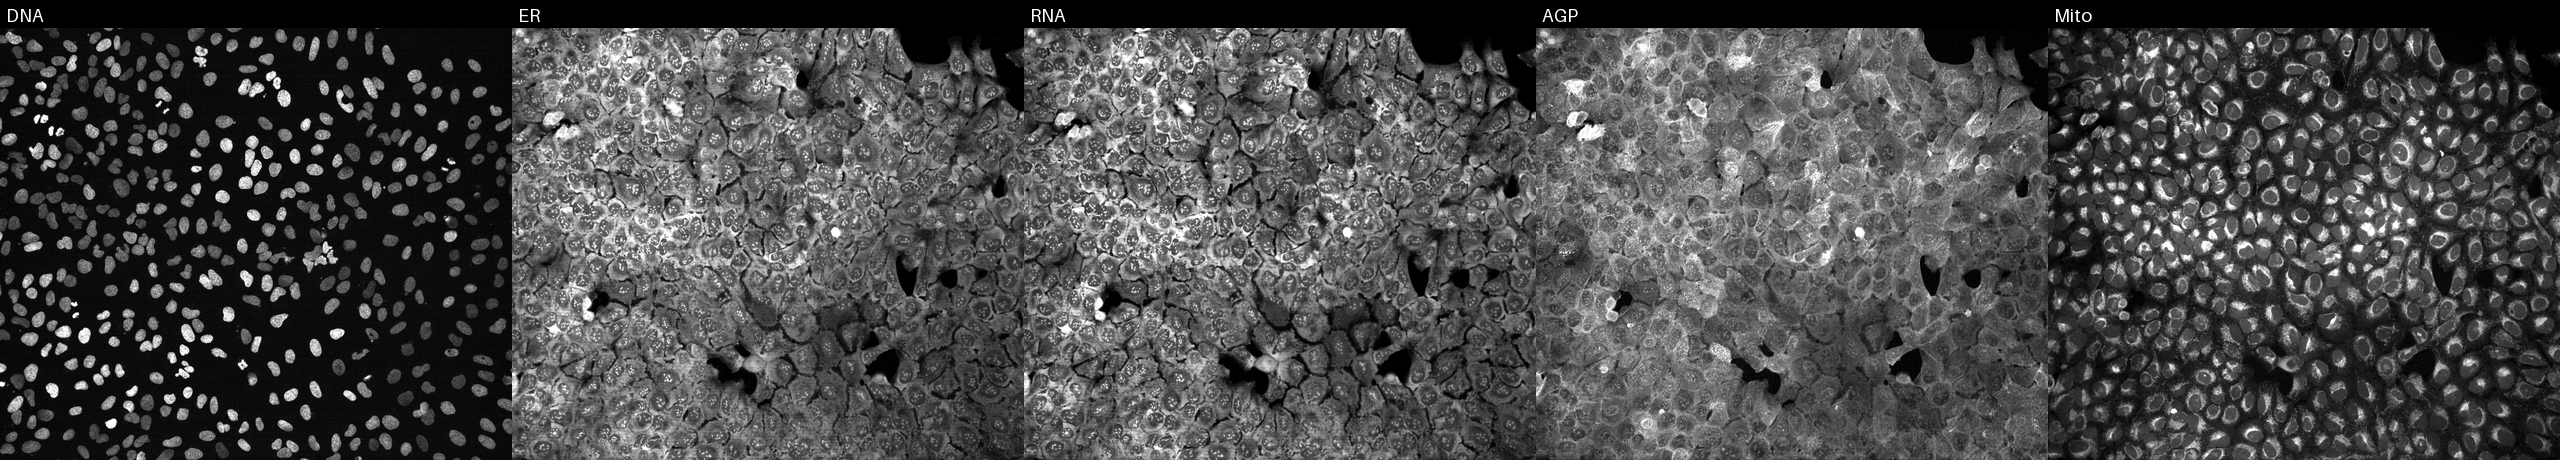
The five panels, left to right, show DNA, ER, RNA, AGP, and Mito. U2OS osteosarcoma cells following CRISPR knockout of ENTPD1 (JUMP id JCP2022_802122). Cell Painting assay, JUMP-CP dataset.